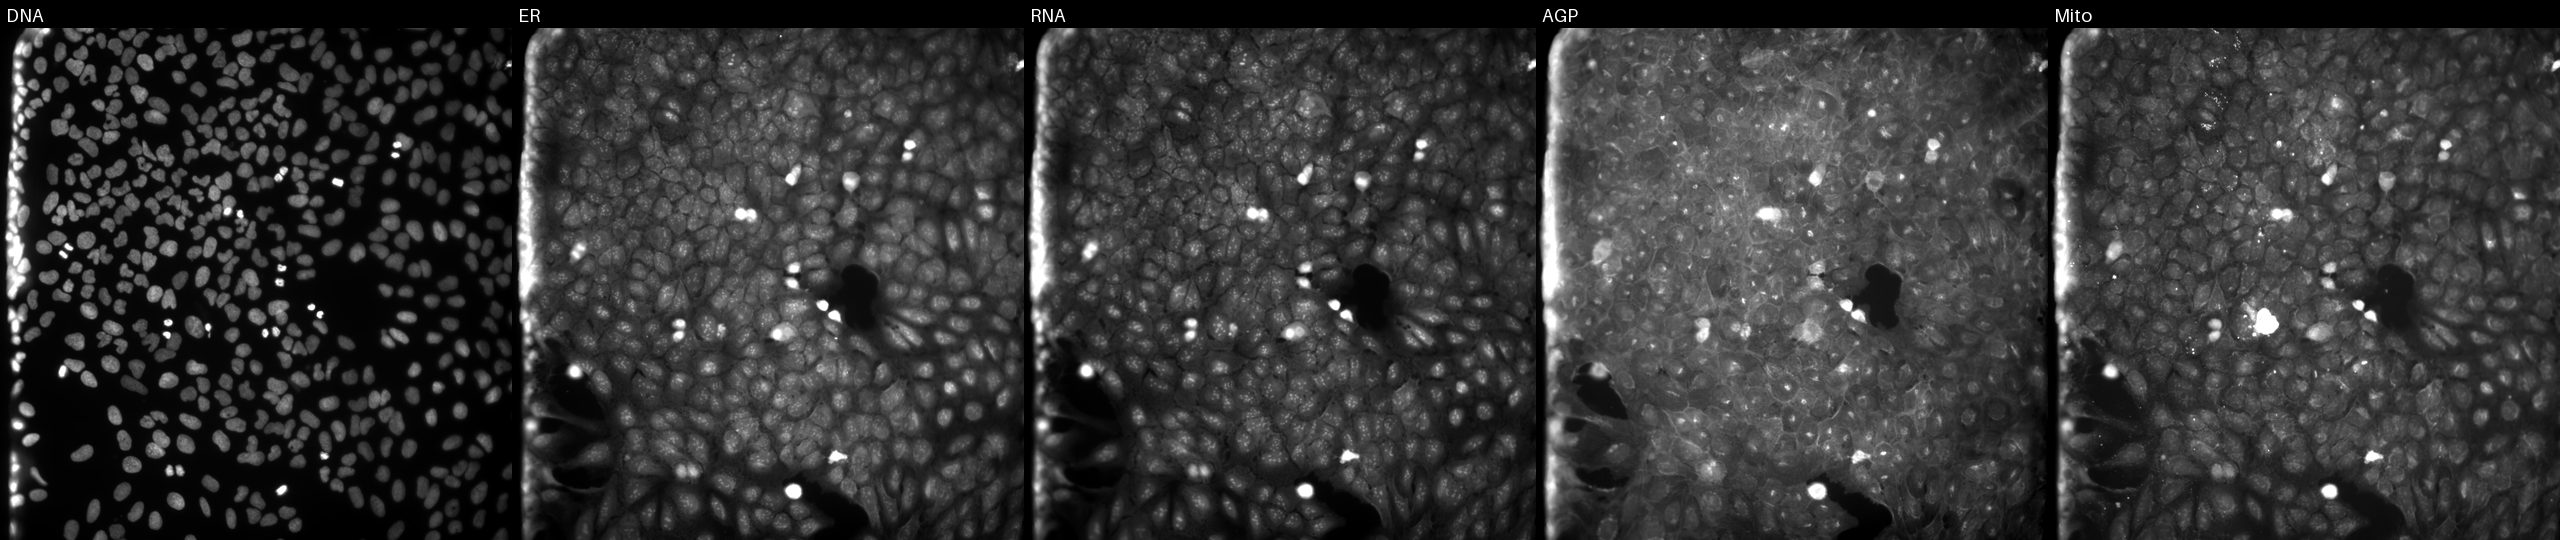
U2OS cells, Cell Painting assay, treated with DMSO vehicle only (negative control) (JUMP id JCP2022_033924). Panels show, left to right, DNA (nuclei); ER (endoplasmic reticulum); RNA (nucleoli and cytoplasmic RNA); AGP (actin cytoskeleton, Golgi, and plasma membrane); Mito (mitochondria). Each panel is percentile-stretched 16-bit fluorescence.